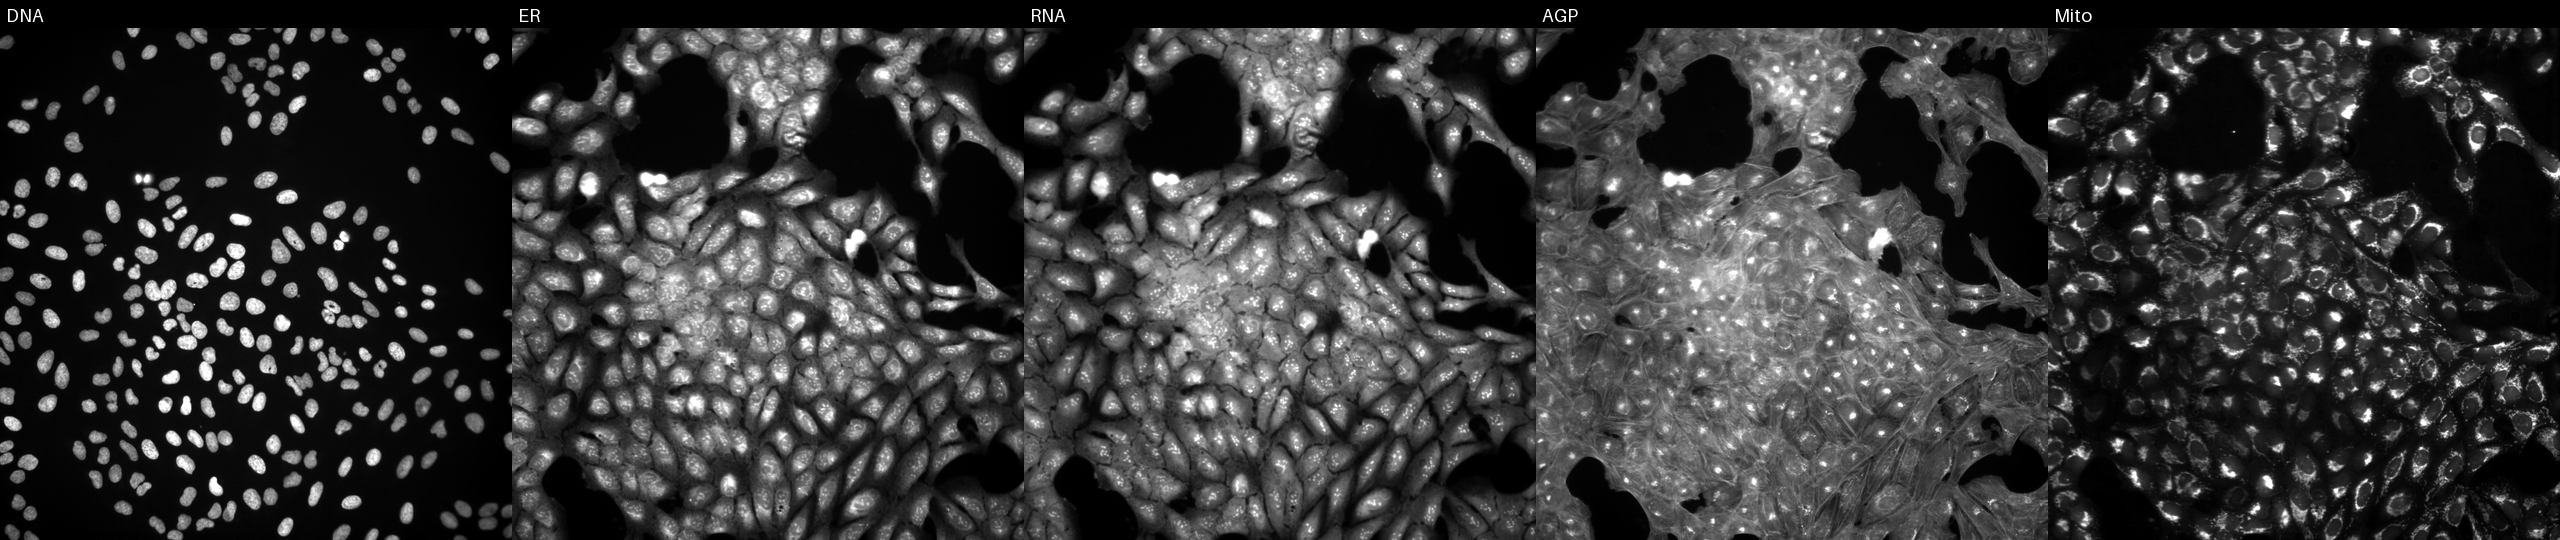
Five-channel Cell Painting image of U2OS cells exposed to a small-molecule compound (JUMP id JCP2022_042960). From left to right: DNA, ER, RNA, AGP, and Mito.